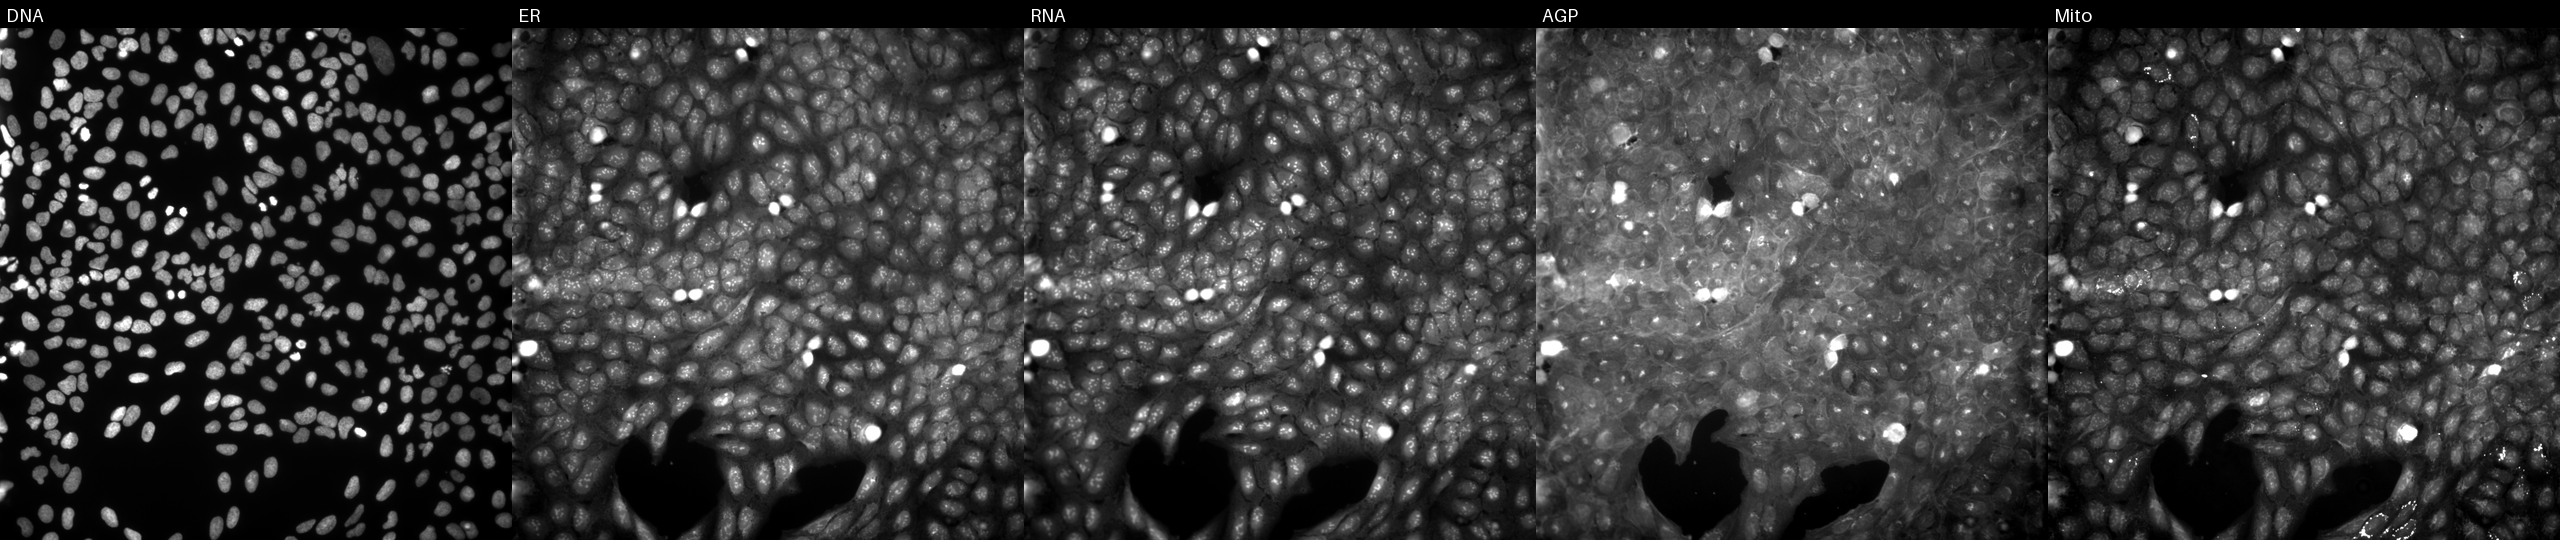
U2OS cells, Cell Painting assay, treated with a small-molecule compound. The five panels, left to right, show DNA, ER, RNA, AGP, and Mito. Each panel is percentile-stretched 16-bit fluorescence. Source 9, plate GR00003382, well Q17.